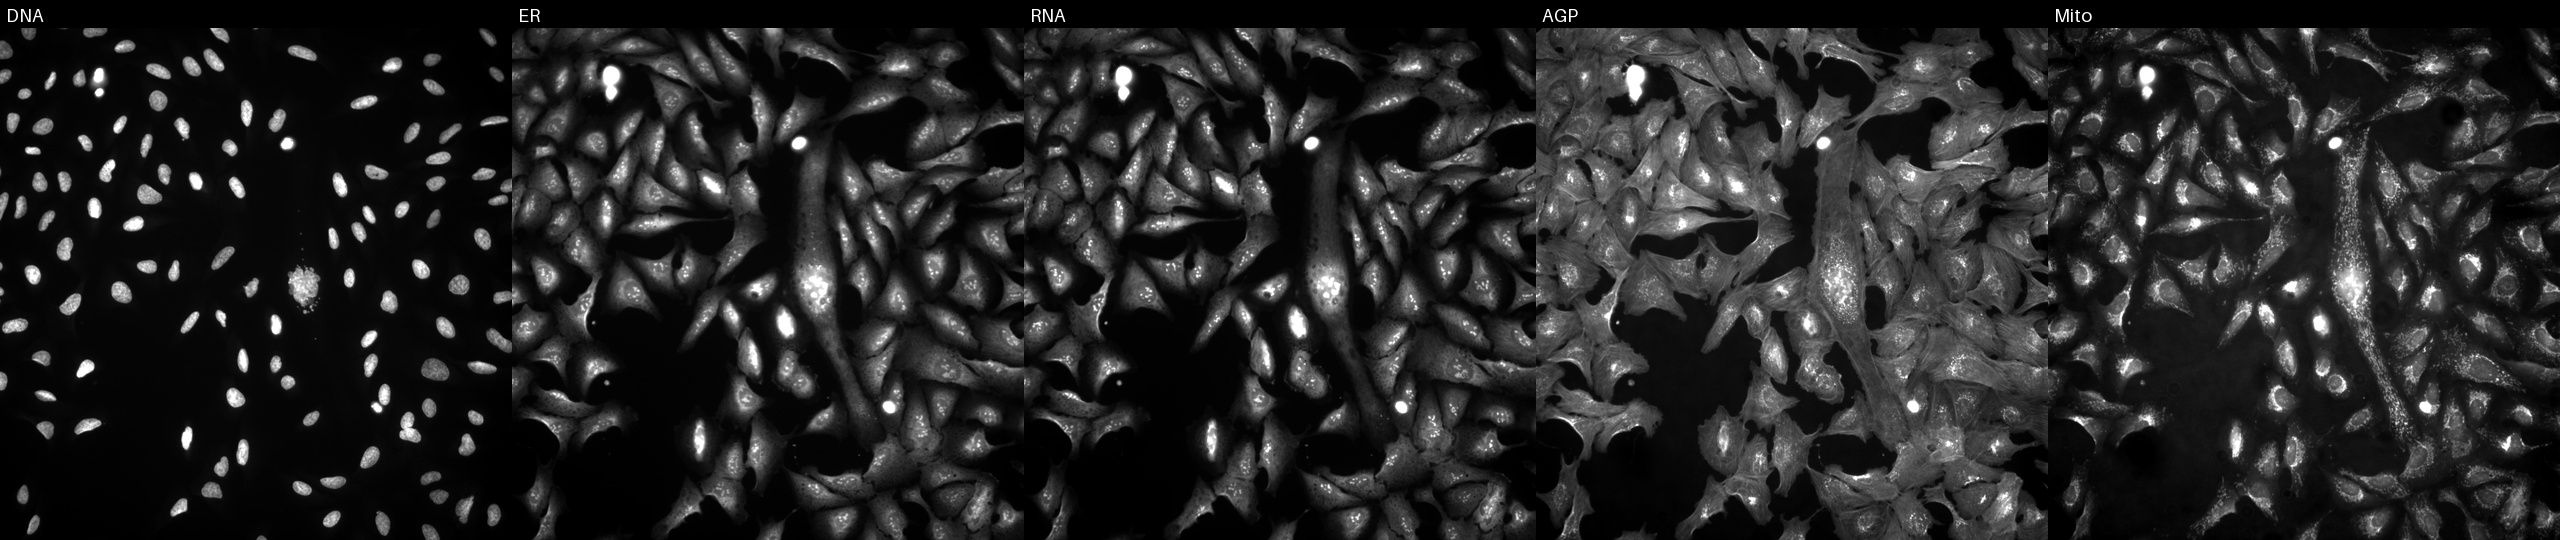
Five-channel Cell Painting image of U2OS cells transduced with an ORF construct for JAGN1 (JUMP id JCP2022_908591). The five panels, left to right, show Hoechst 33342, concanavalin A, SYTO 14, phalloidin and WGA, MitoTracker.